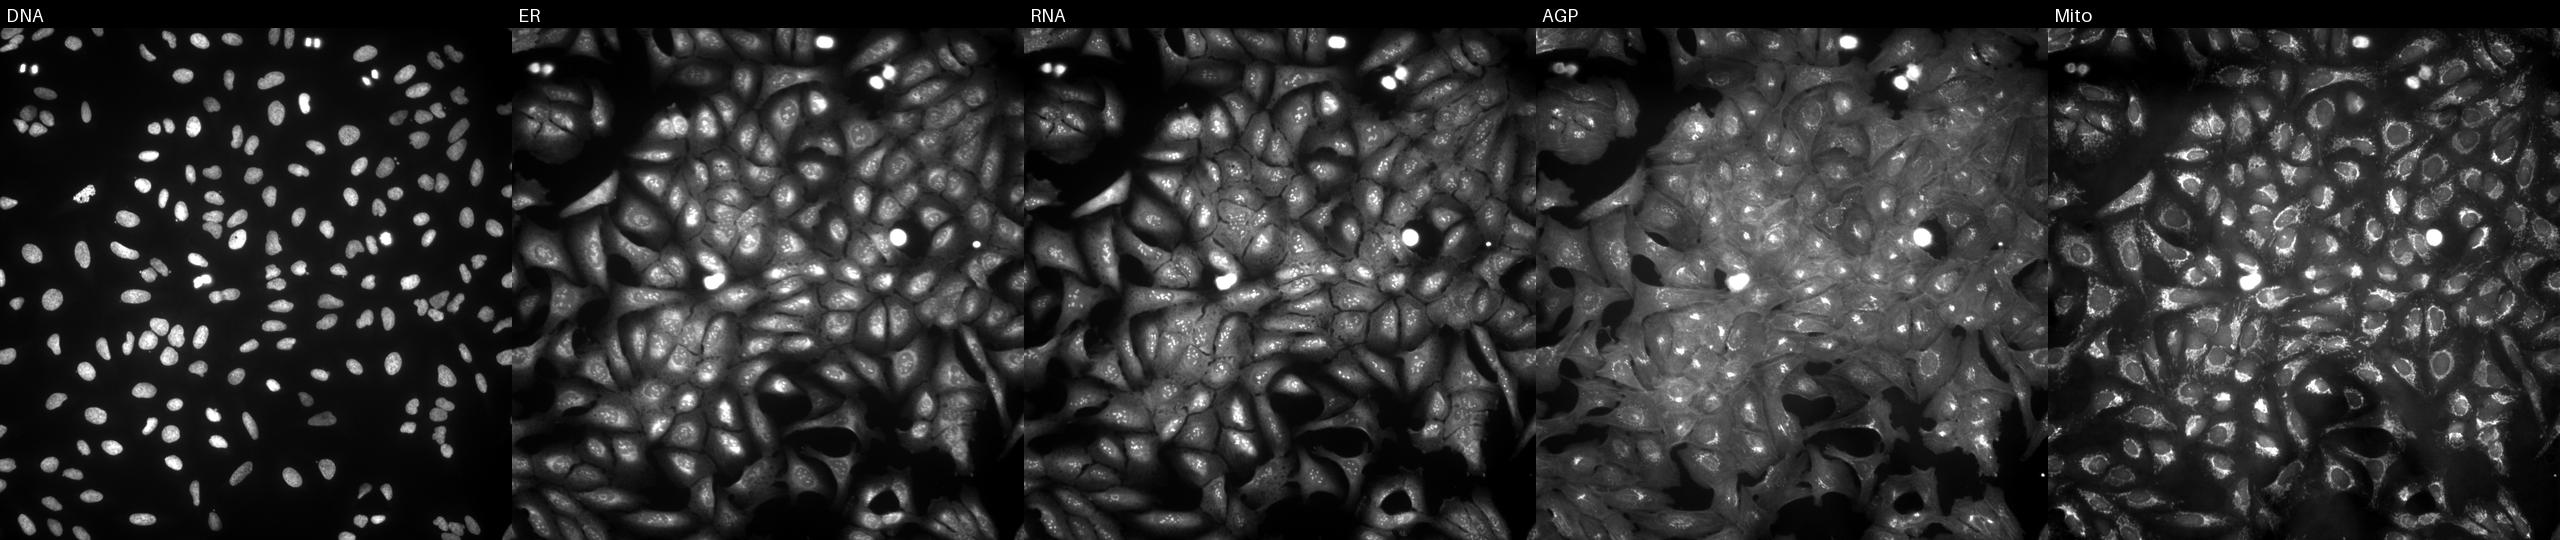
This image strip shows the five Cell Painting channels for a single field of U2OS cells transduced with an ORF construct for FYN. The five panels, left to right, show Hoechst 33342, concanavalin A, SYTO 14, phalloidin and WGA, MitoTracker. Source 4, plate BR00123506, well J15.